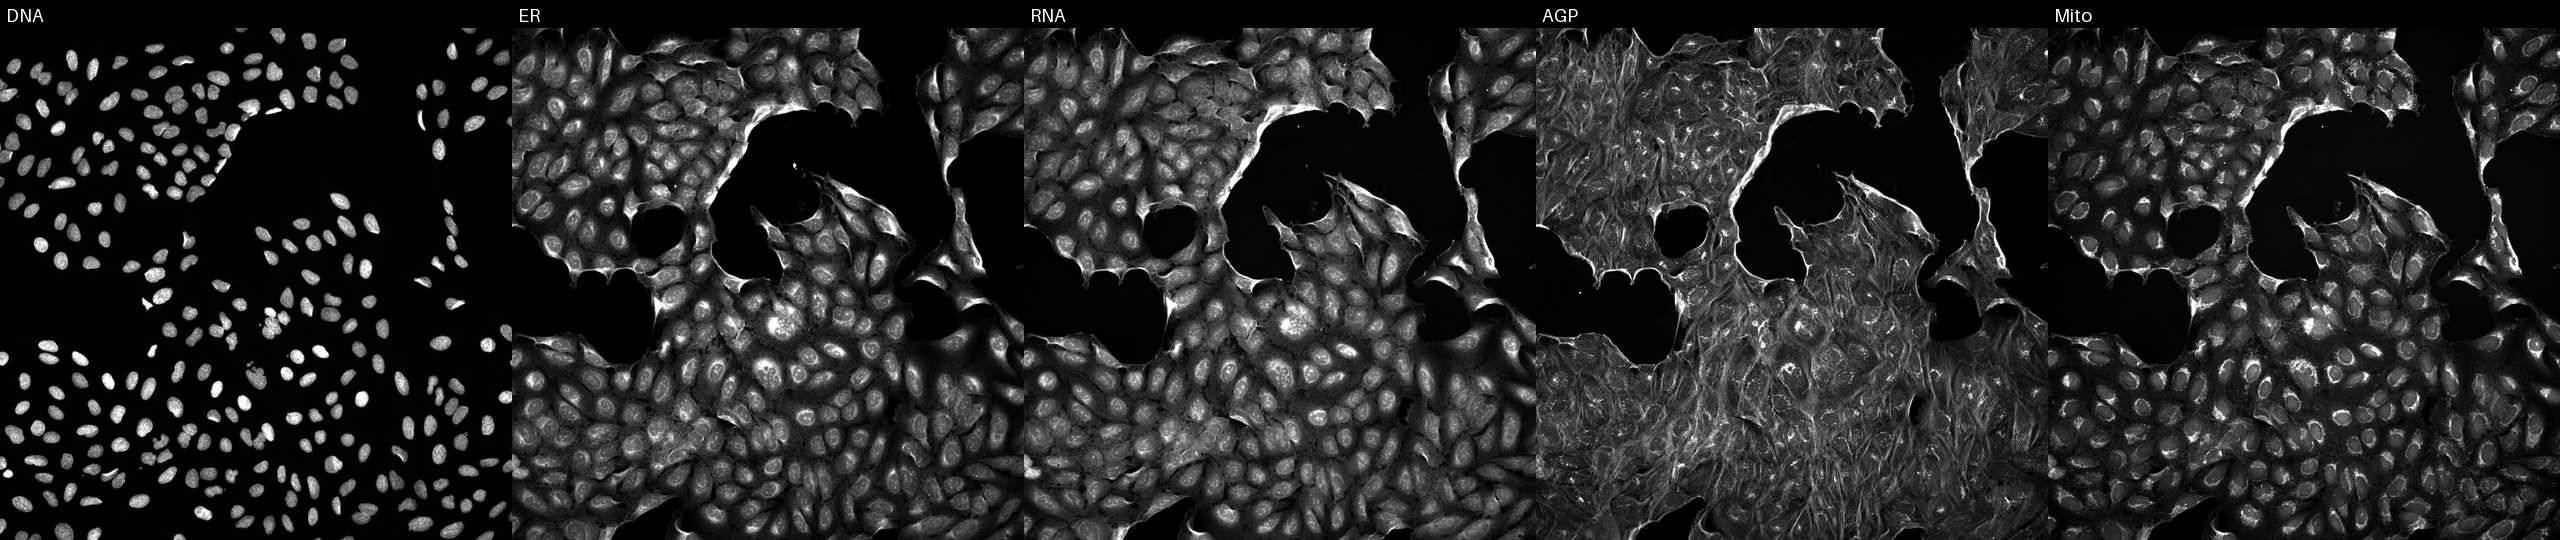
This image strip shows the five Cell Painting channels for a single field of U2OS cells exposed to DMSO alone as a negative control (JUMP id JCP2022_033924). The five panels, left to right, show DNA (nuclei); ER (endoplasmic reticulum); RNA (nucleoli and cytoplasmic RNA); AGP (actin cytoskeleton, Golgi, and plasma membrane); Mito (mitochondria).